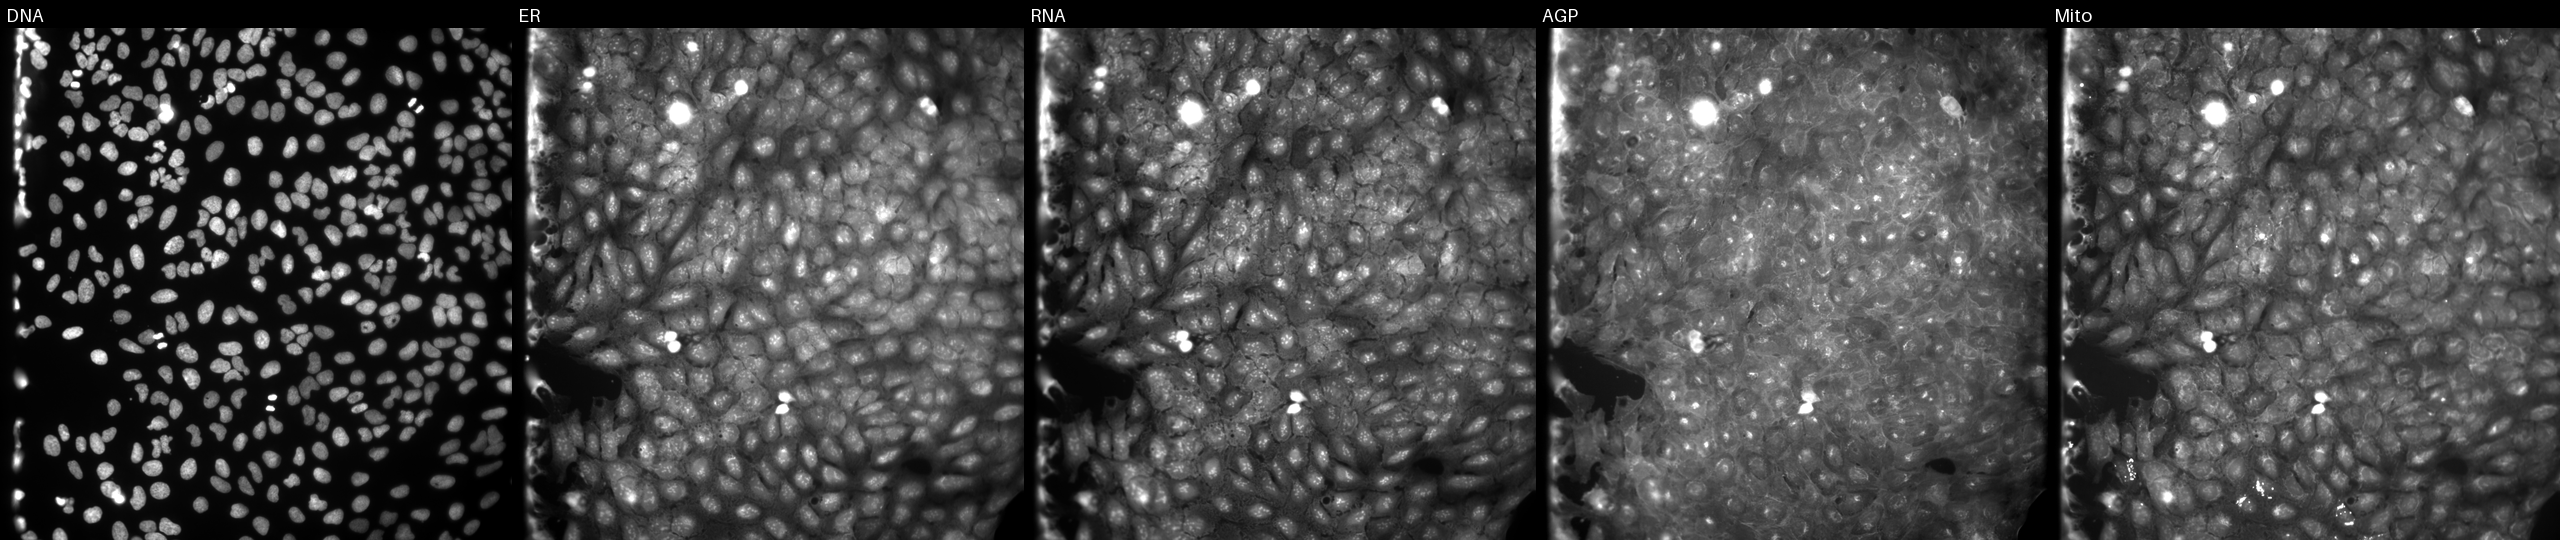
U2OS cells, Cell Painting assay, exposed to a small-molecule compound (InChIKey XGSMROLEAXIJMG-UHFFFAOYSA-N) (JUMP id JCP2022_103543). The five panels, left to right, show Hoechst 33342, concanavalin A, SYTO 14, phalloidin and WGA, MitoTracker. Each panel is percentile-stretched 16-bit fluorescence.